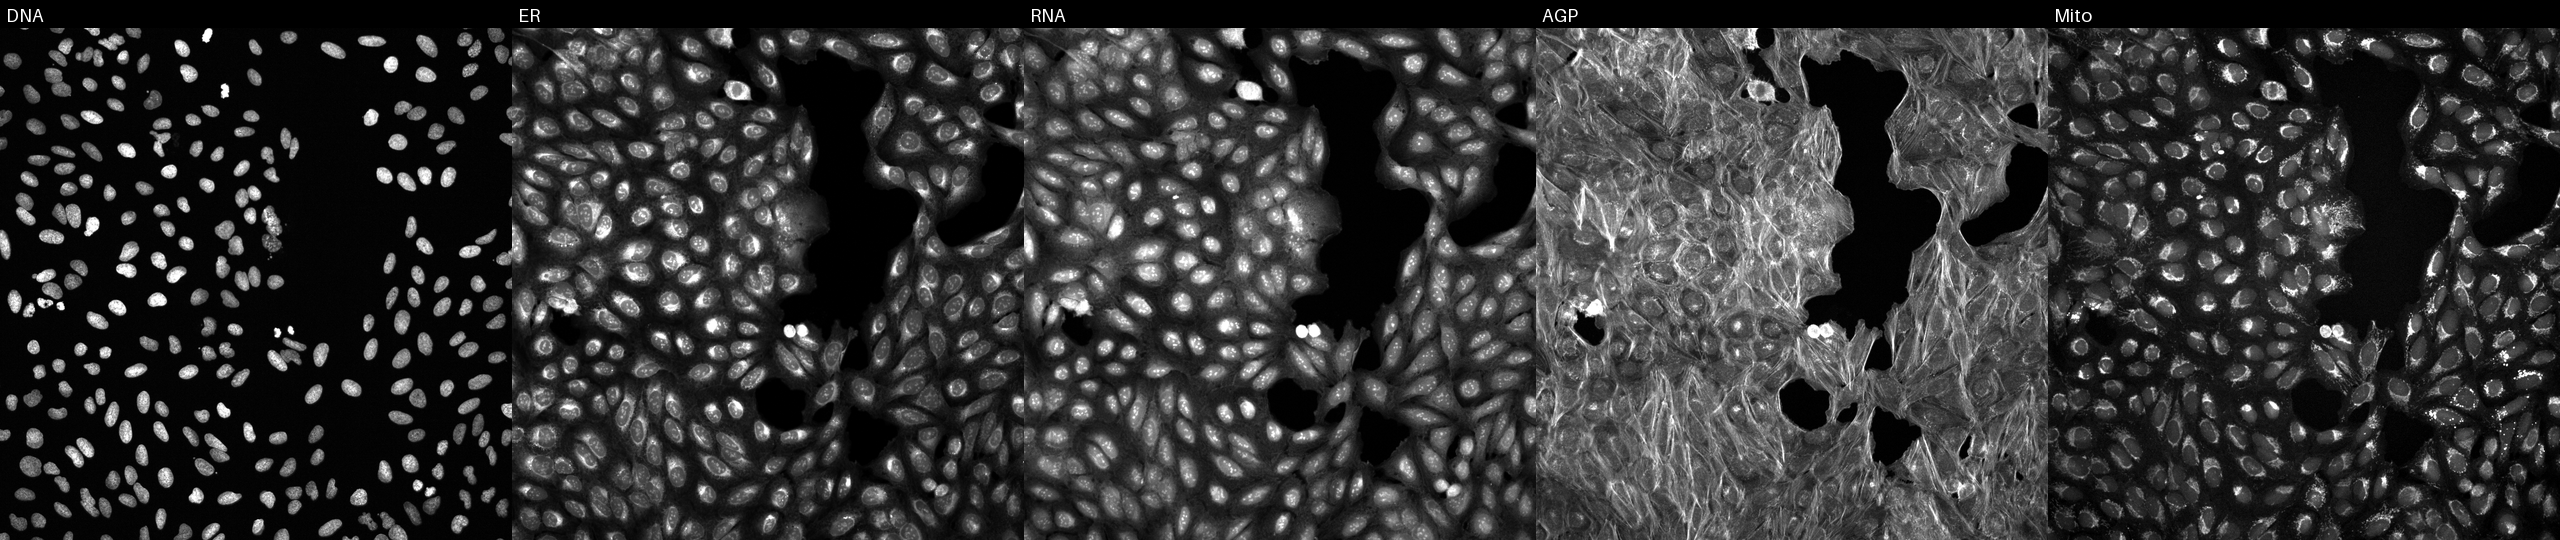
Channels (left→right): DNA (nuclei); ER (endoplasmic reticulum); RNA (nucleoli and cytoplasmic RNA); AGP (actin cytoskeleton, Golgi, and plasma membrane); Mito (mitochondria). U2OS osteosarcoma cells exposed to a small-molecule compound (InChIKey JYLNVJYYQQXNEK-UHFFFAOYSA-N) (JUMP id JCP2022_042960). Cell Painting assay, JUMP-CP dataset.